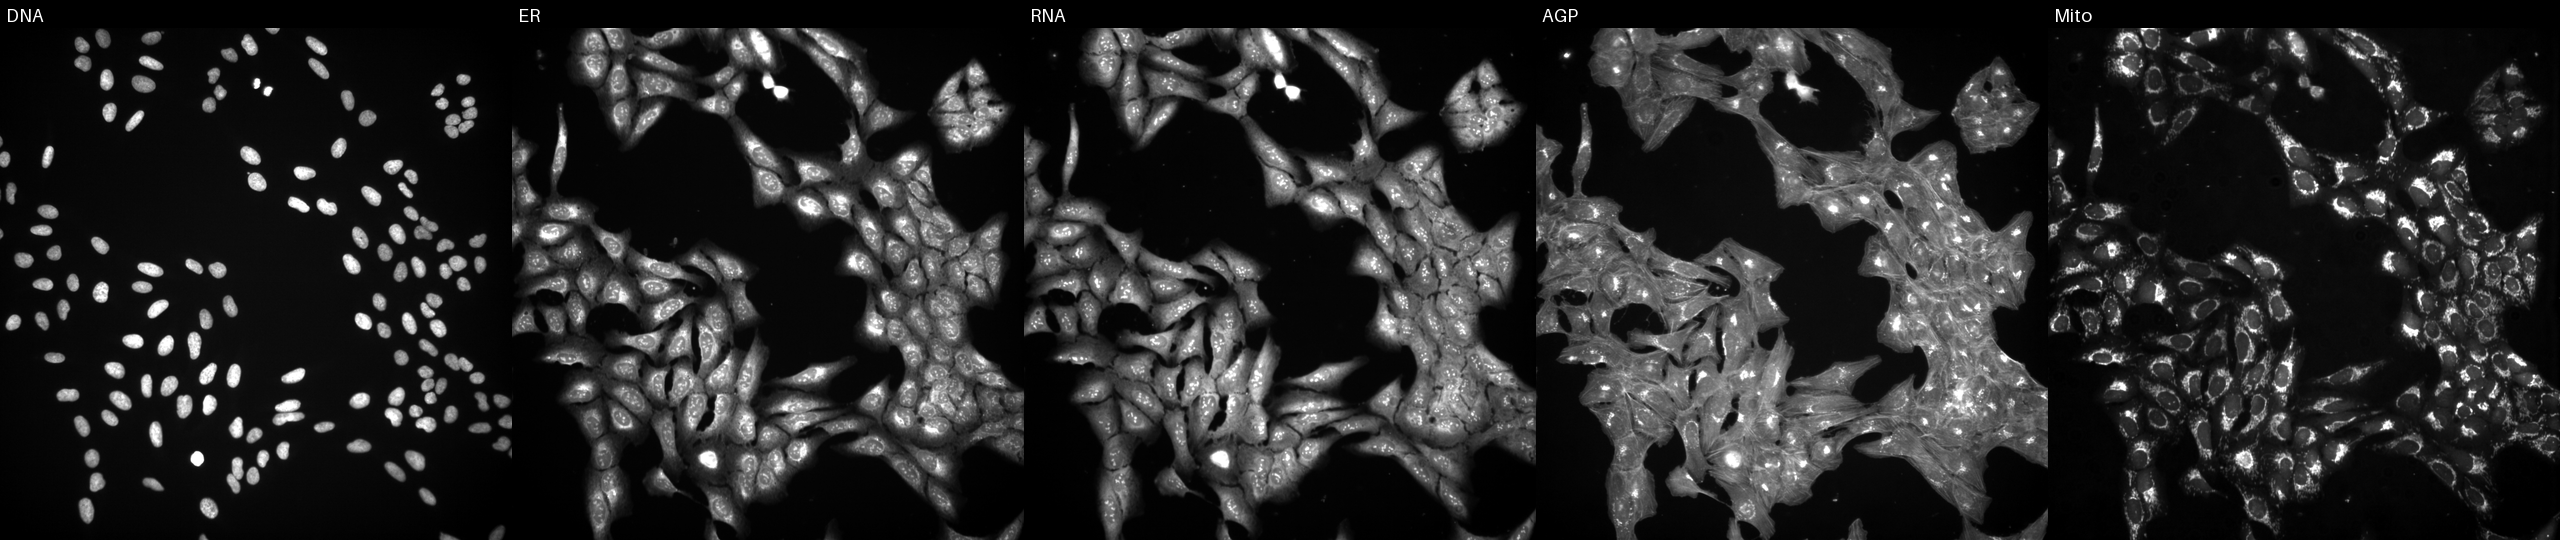
High-content fluorescence microscopy (Cell Painting). Cell line: U2OS. Perturbation: perturbed with a small-molecule compound (InChIKey MURDDJDHCFHGKB-UHFFFAOYSA-N). Panels show, left to right, DNA (nuclei); ER (endoplasmic reticulum); RNA (nucleoli and cytoplasmic RNA); AGP (actin cytoskeleton, Golgi, and plasma membrane); Mito (mitochondria).